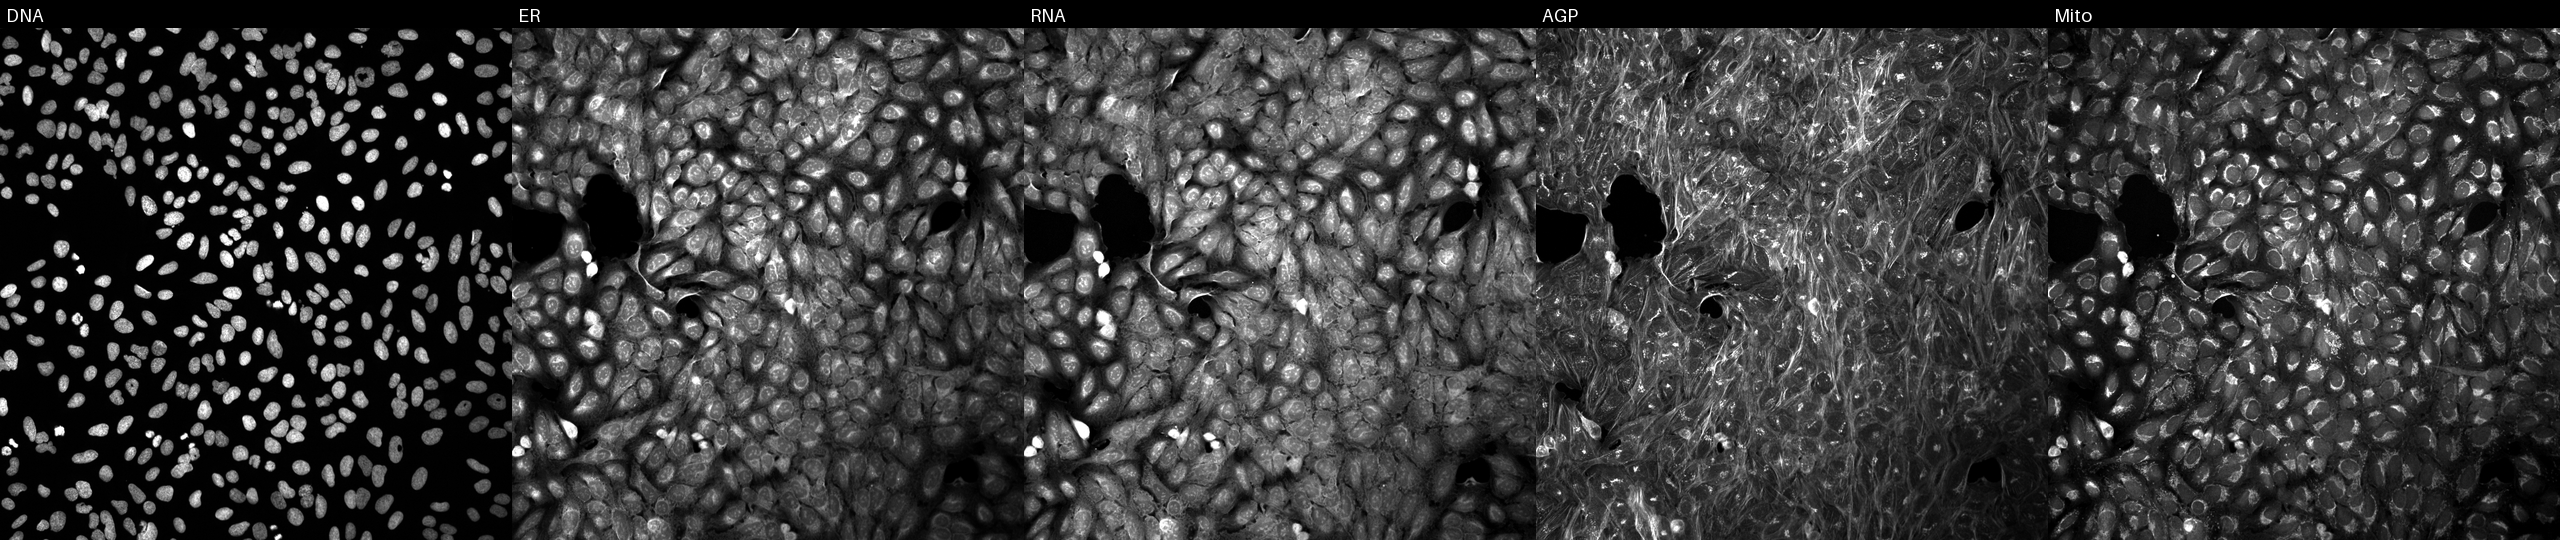
U2OS cells, Cell Painting assay, exposed to a small-molecule compound (JUMP id JCP2022_038096). From left to right: DNA, ER, RNA, AGP, and Mito. Each panel is percentile-stretched 16-bit fluorescence.